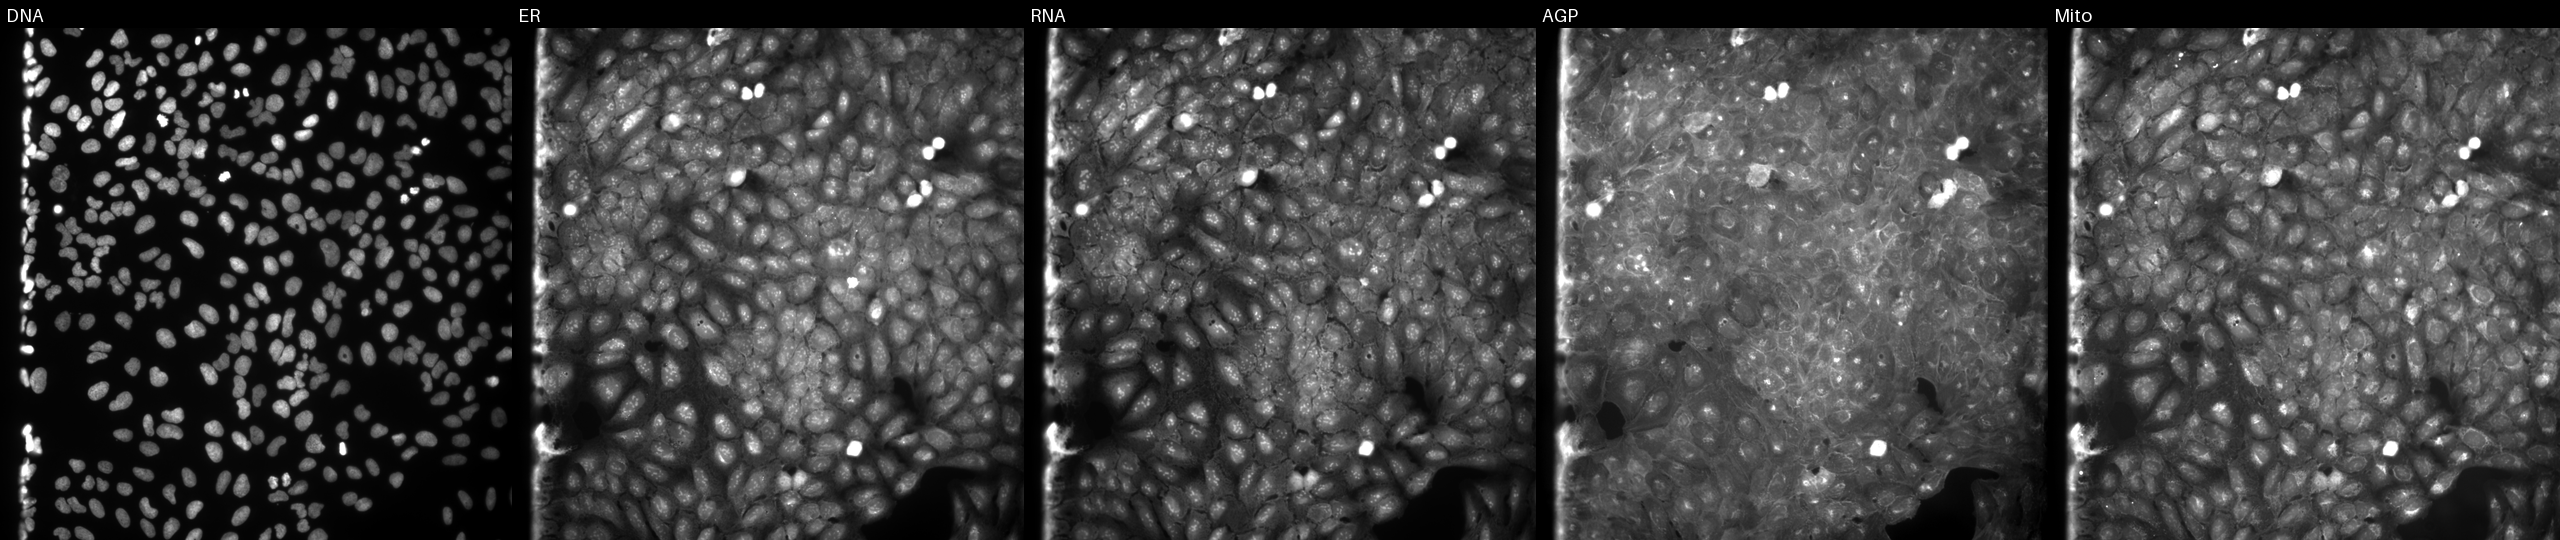
High-content fluorescence microscopy (Cell Painting). Cell line: U2OS. Perturbation: exposed to a small-molecule compound (InChIKey HIBCOKBOBBRNMT-UHFFFAOYSA-N) (JUMP id JCP2022_030340). Channels (left→right): DNA, ER, RNA, AGP, and Mito. Source 9, plate GR00003382, well K08.